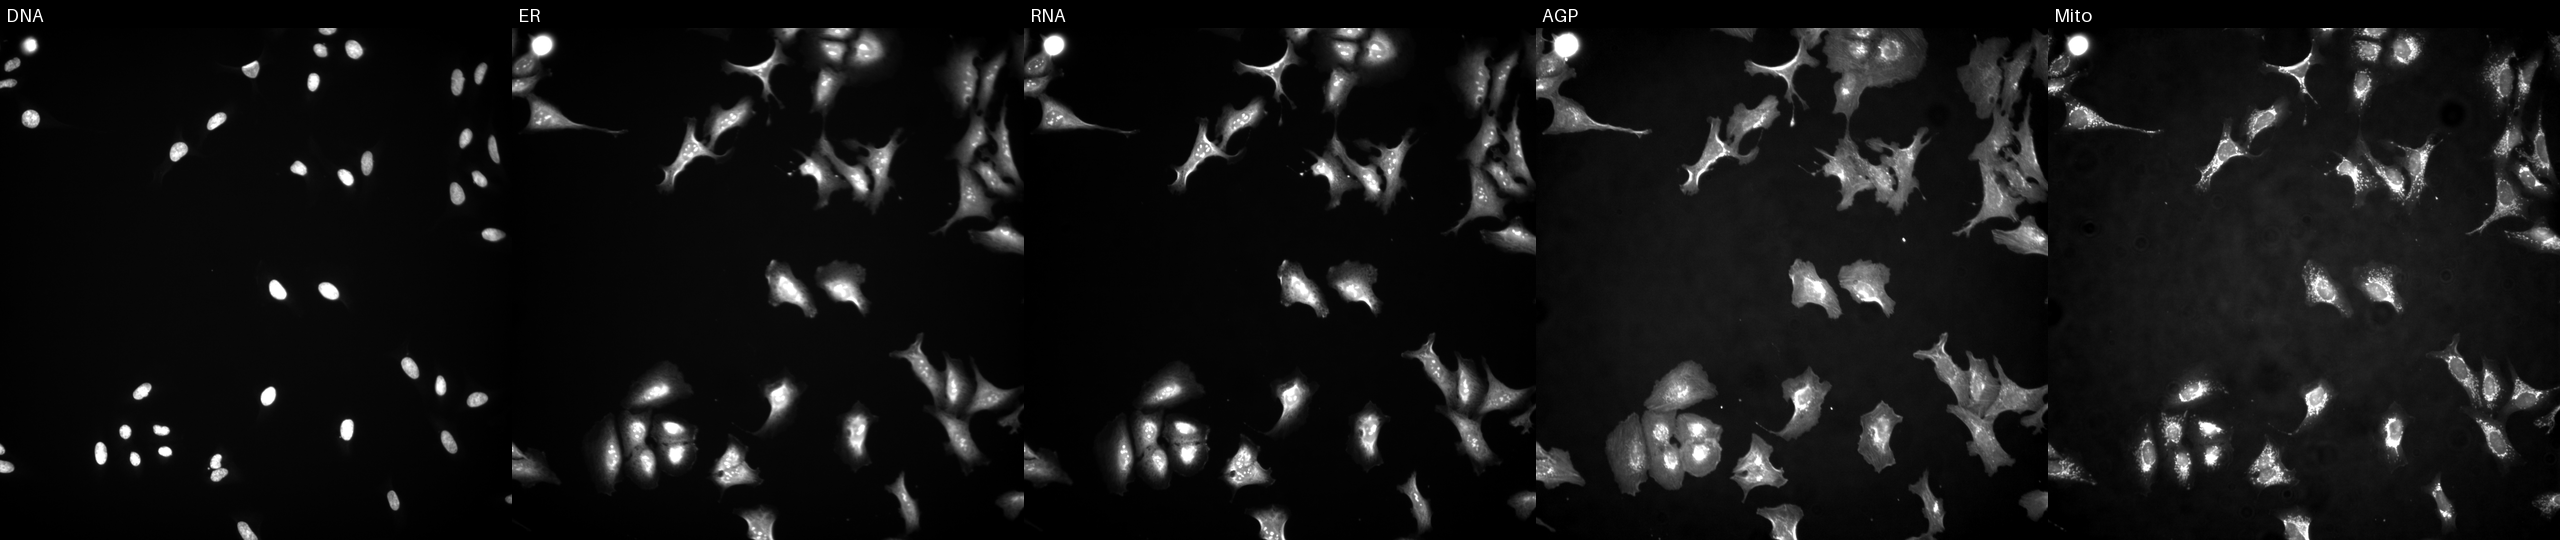
U2OS cells, Cell Painting assay, expressing HcRed (ORF negative control). From left to right: DNA (nuclei); ER (endoplasmic reticulum); RNA (nucleoli and cytoplasmic RNA); AGP (actin cytoskeleton, Golgi, and plasma membrane); Mito (mitochondria). Each panel is percentile-stretched 16-bit fluorescence.